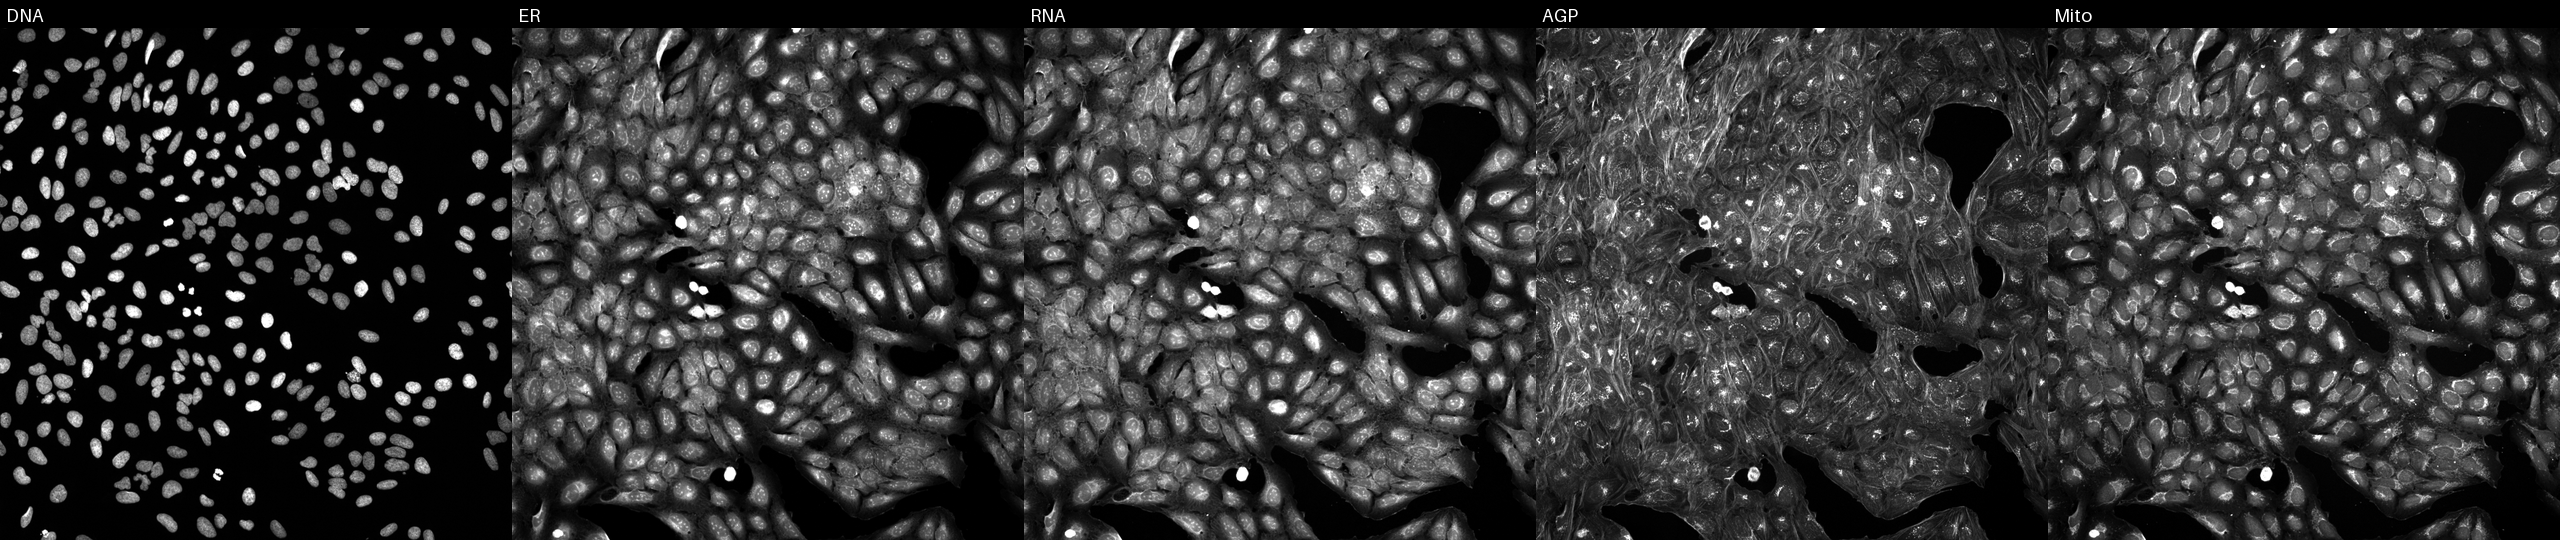
Five-channel Cell Painting image of U2OS cells exposed to a small-molecule compound (JUMP id JCP2022_086298). From left to right: DNA, ER, RNA, AGP, and Mito. Source 5, plate APTJUM105, well F19.